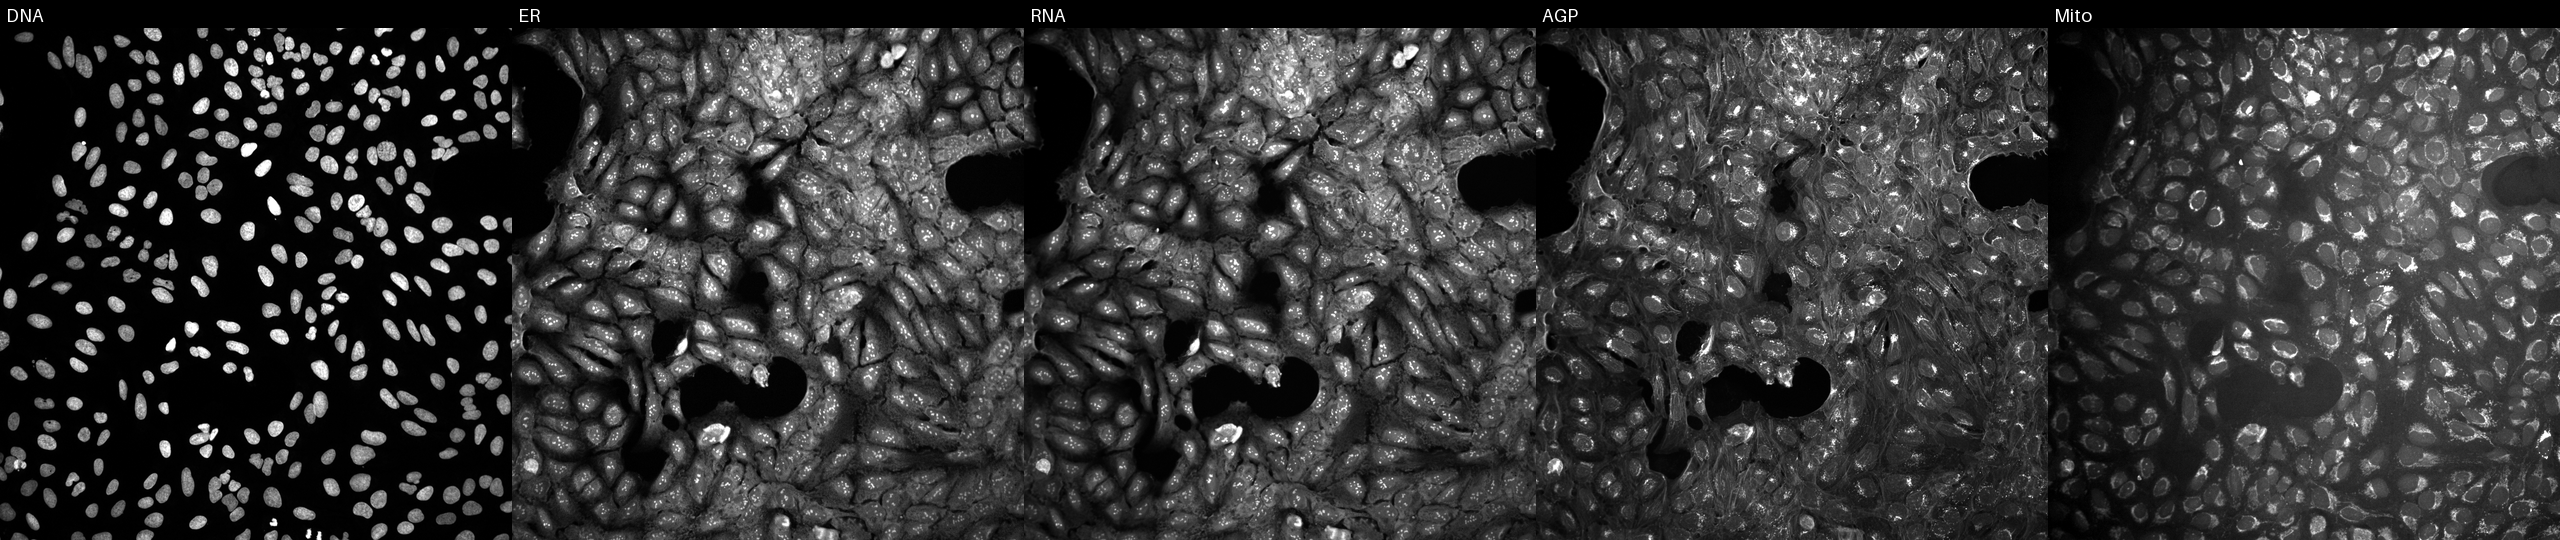
JUMP Cell Painting — COMPOUND plate. U2OS cells treated with aloxistatin (positive-control compound) (JUMP id JCP2022_085227). Panels show, left to right, DNA, ER, RNA, AGP, and Mito.